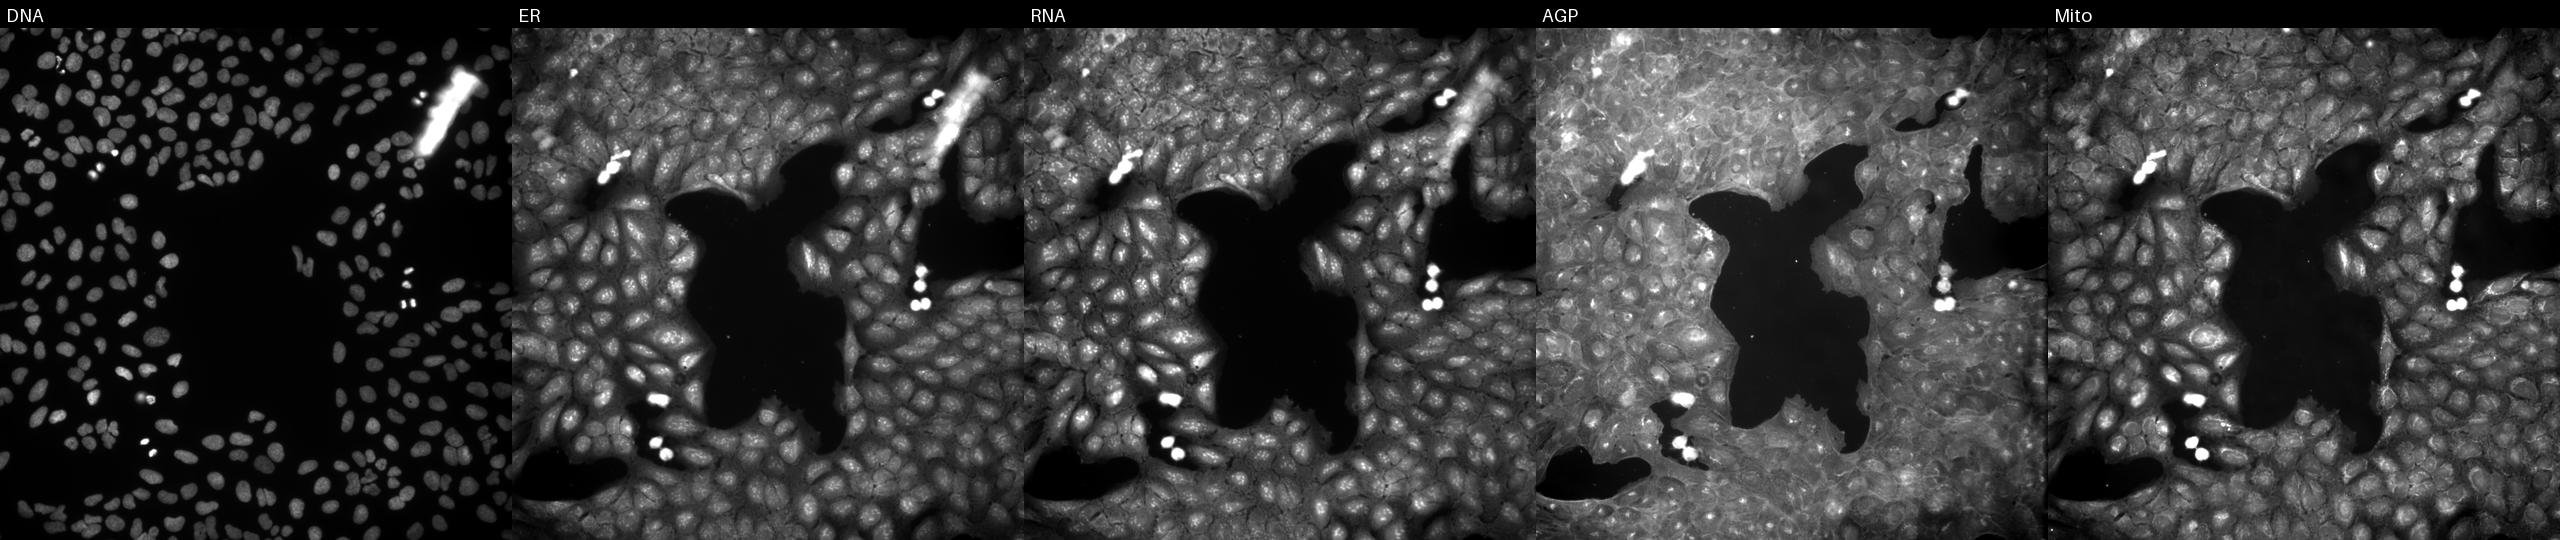
JUMP Cell Painting — COMPOUND plate. U2OS cells perturbed with a small-molecule compound (InChIKey HBYFHURSCVIIAA-UHFFFAOYSA-N). Channels (left→right): DNA (nuclei); ER (endoplasmic reticulum); RNA (nucleoli and cytoplasmic RNA); AGP (actin cytoskeleton, Golgi, and plasma membrane); Mito (mitochondria).